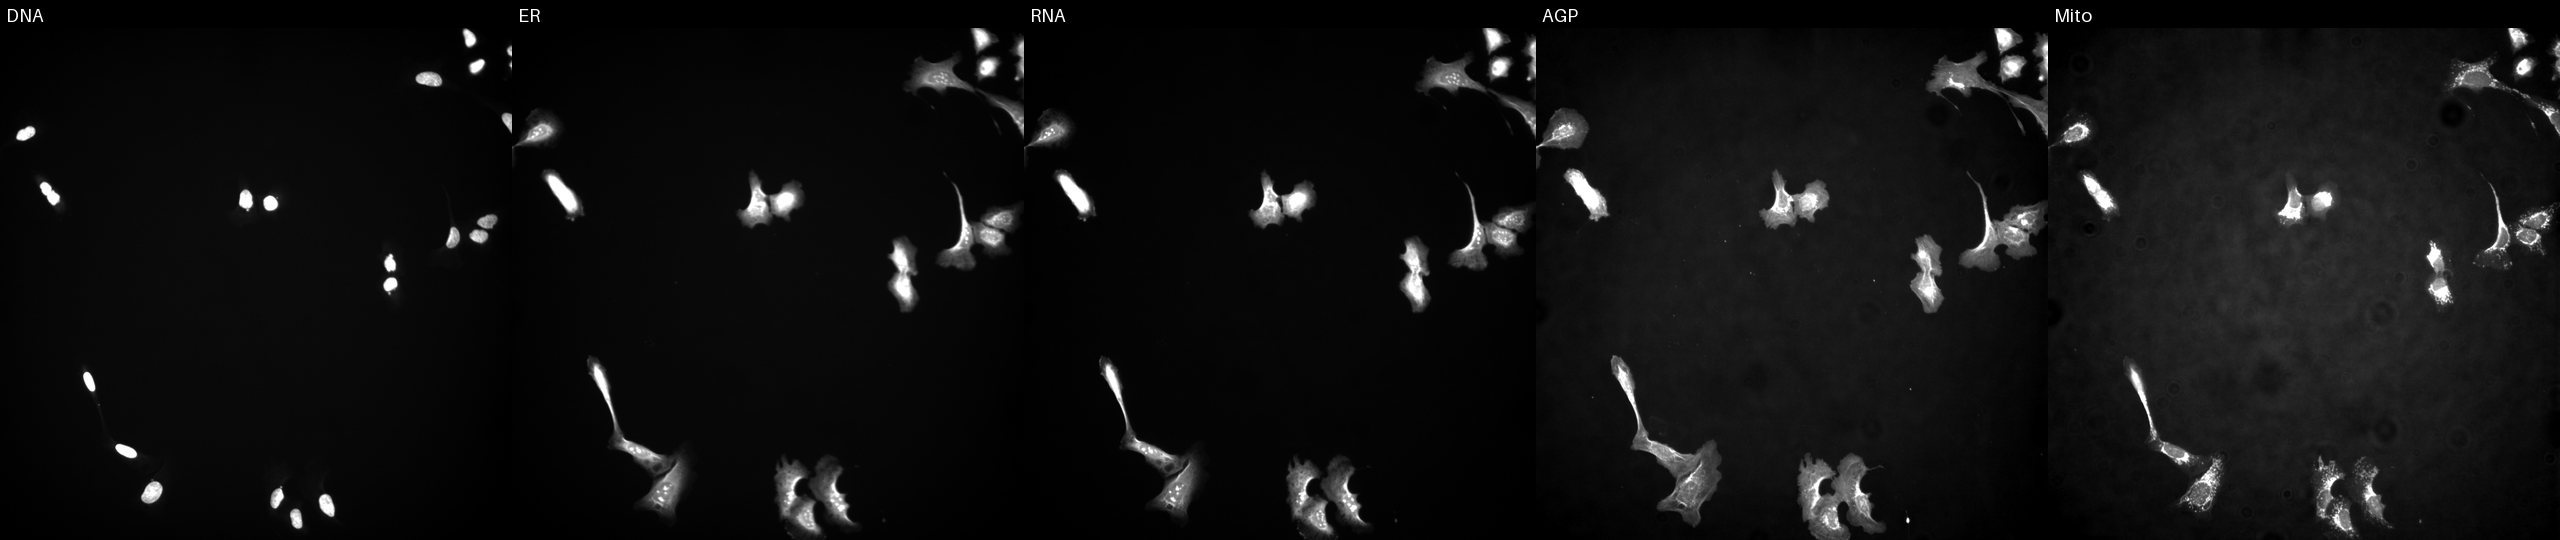
Five-channel Cell Painting image of U2OS cells with SS18L1 overexpressed (ORF) (JUMP id JCP2022_914760). Panels show, left to right, Hoechst 33342, concanavalin A, SYTO 14, phalloidin and WGA, MitoTracker.